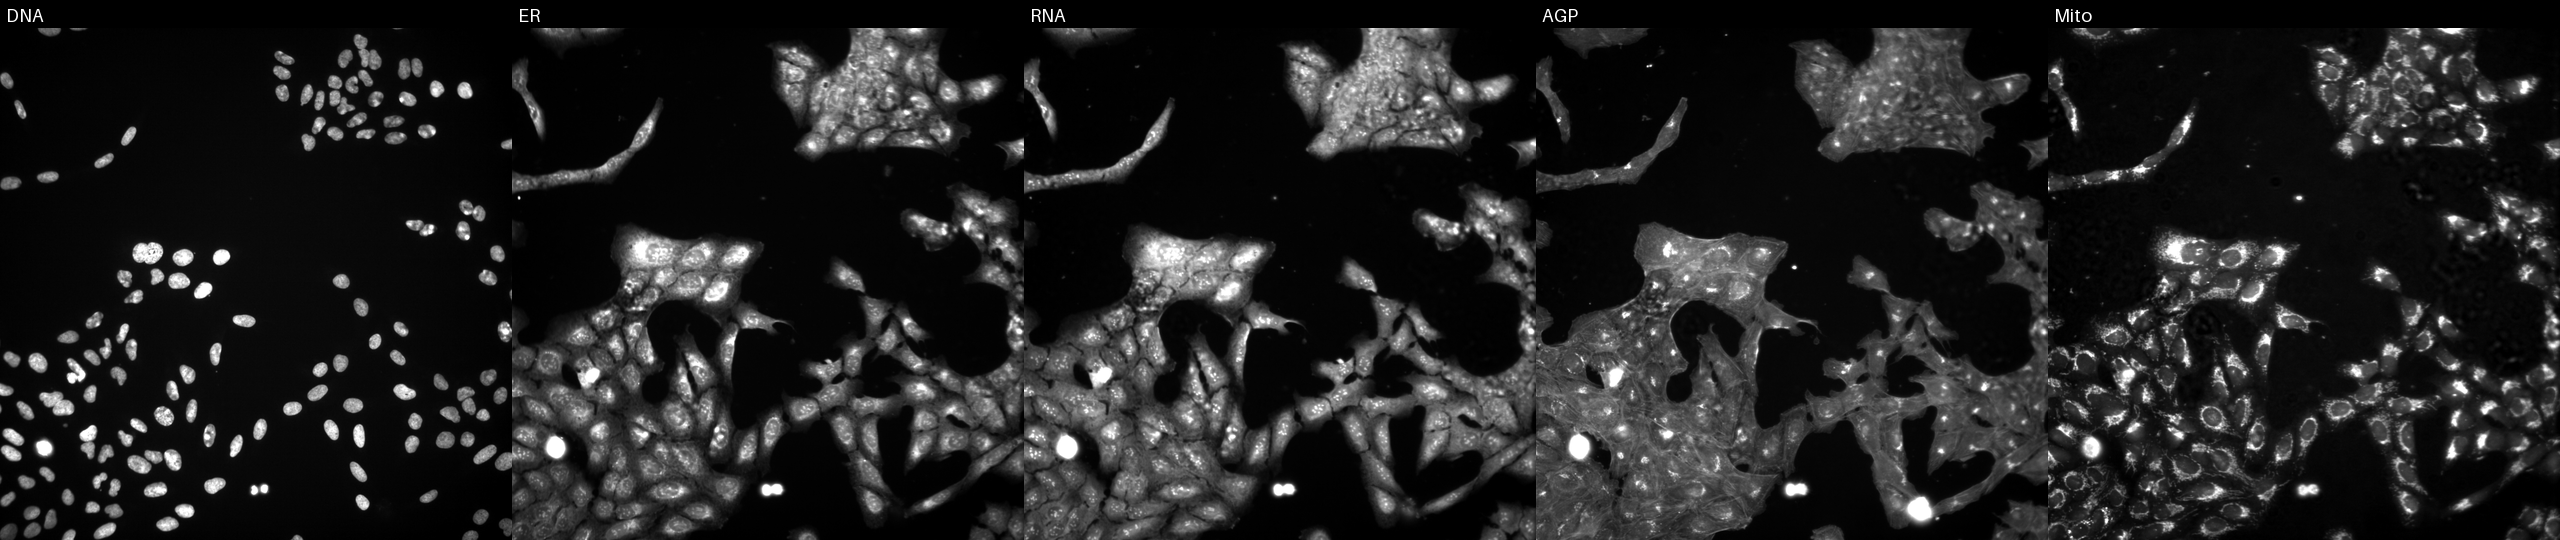
Panels show, left to right, DNA (nuclei); ER (endoplasmic reticulum); RNA (nucleoli and cytoplasmic RNA); AGP (actin cytoskeleton, Golgi, and plasma membrane); Mito (mitochondria). U2OS osteosarcoma cells exposed to the positive-control compound quinidine. Cell Painting assay, JUMP-CP dataset.